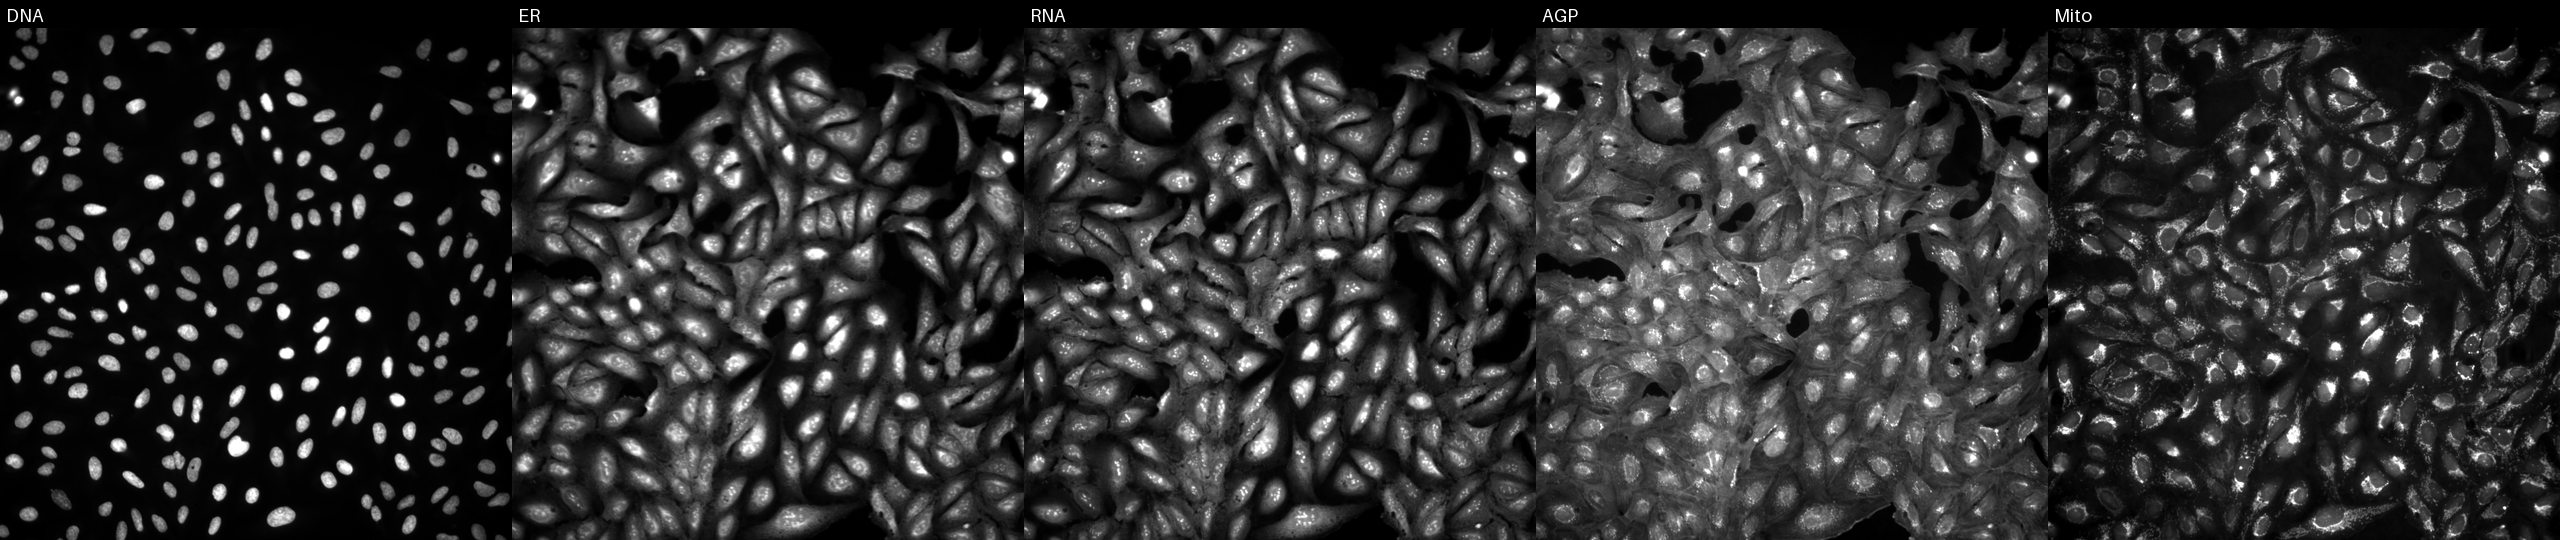
This image strip shows the five Cell Painting channels for a single field of U2OS cells in an empty control well (no perturbation). Panels show, left to right, DNA, ER, RNA, AGP, and Mito.